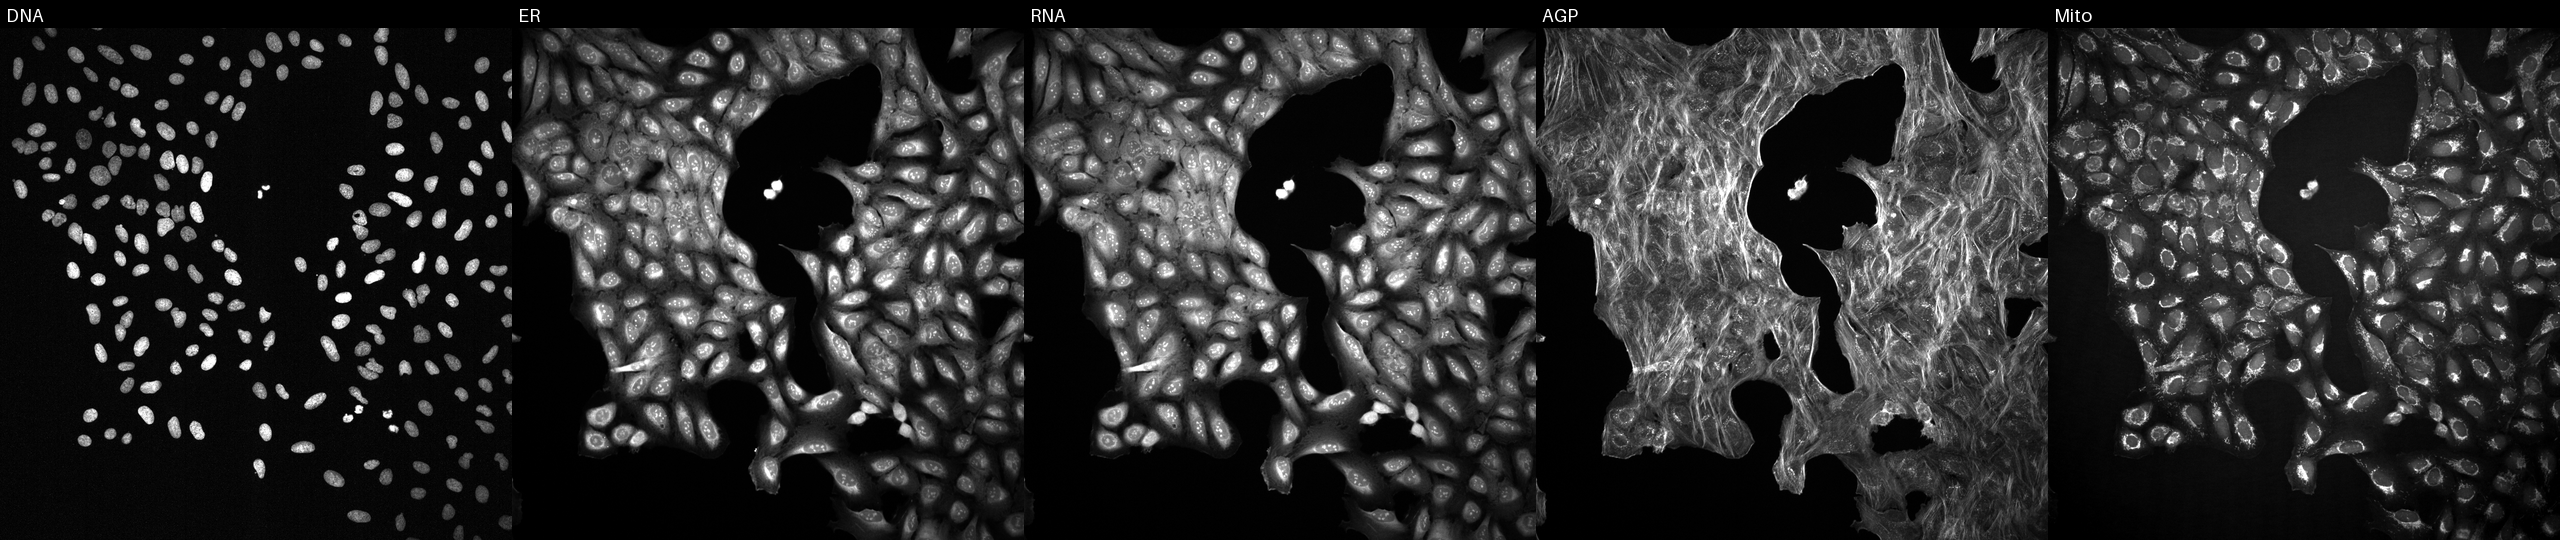
Five-channel Cell Painting image of U2OS cells with an unidentified perturbation (not annotated in JUMP metadata). Panels show, left to right, DNA (nuclei); ER (endoplasmic reticulum); RNA (nucleoli and cytoplasmic RNA); AGP (actin cytoskeleton, Golgi, and plasma membrane); Mito (mitochondria).